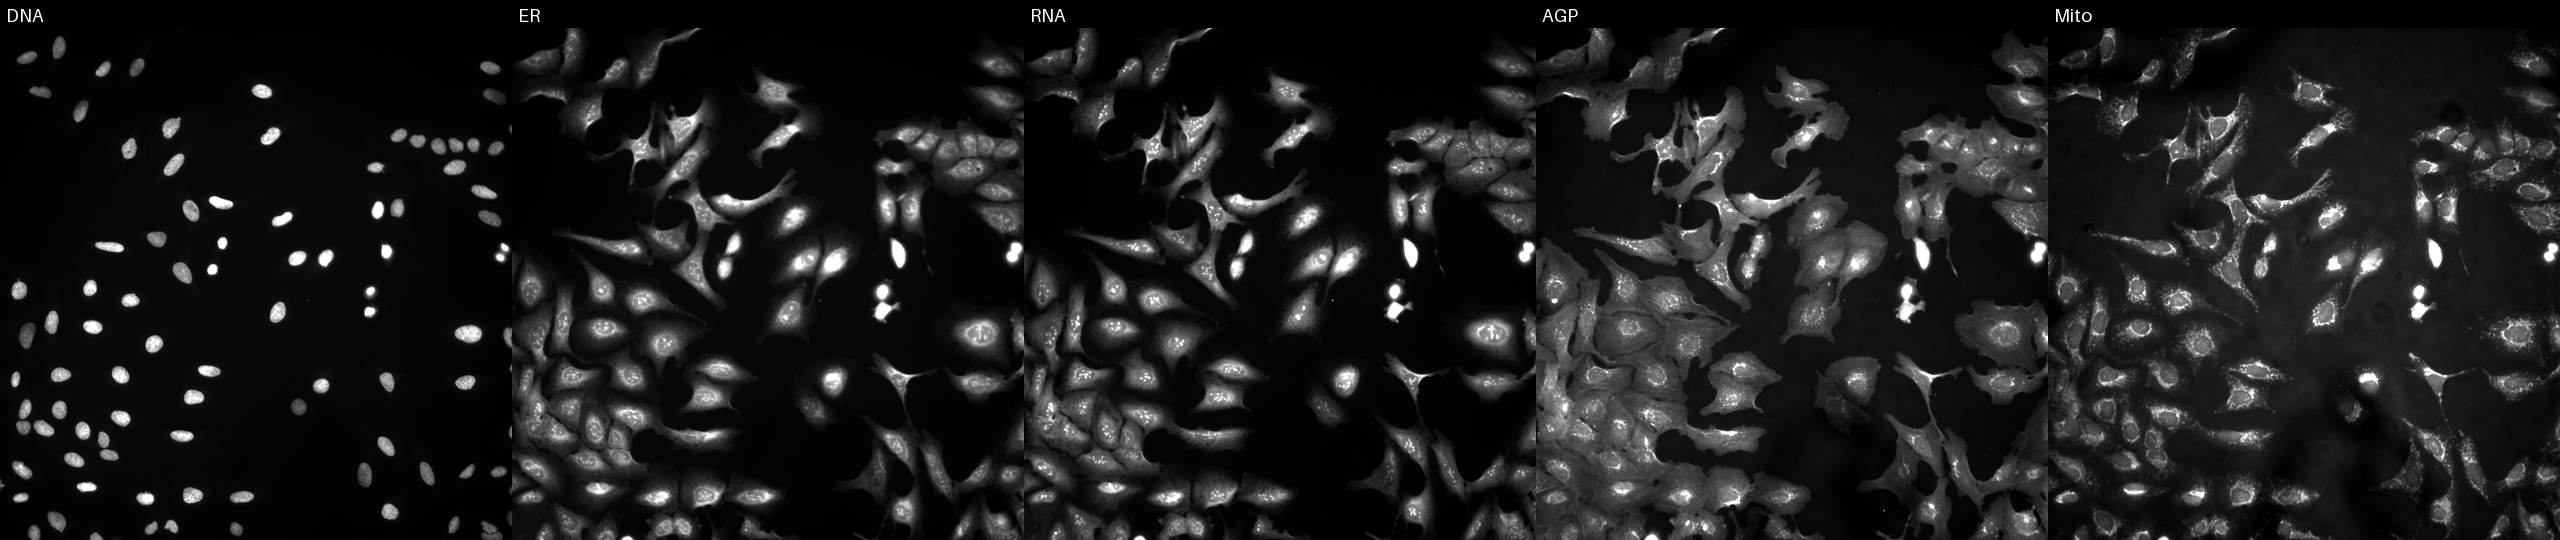
Five-channel Cell Painting image of U2OS cells with PAK6 overexpressed (ORF) (JUMP id JCP2022_903527). Panels show, left to right, DNA (nuclei); ER (endoplasmic reticulum); RNA (nucleoli and cytoplasmic RNA); AGP (actin cytoskeleton, Golgi, and plasma membrane); Mito (mitochondria).